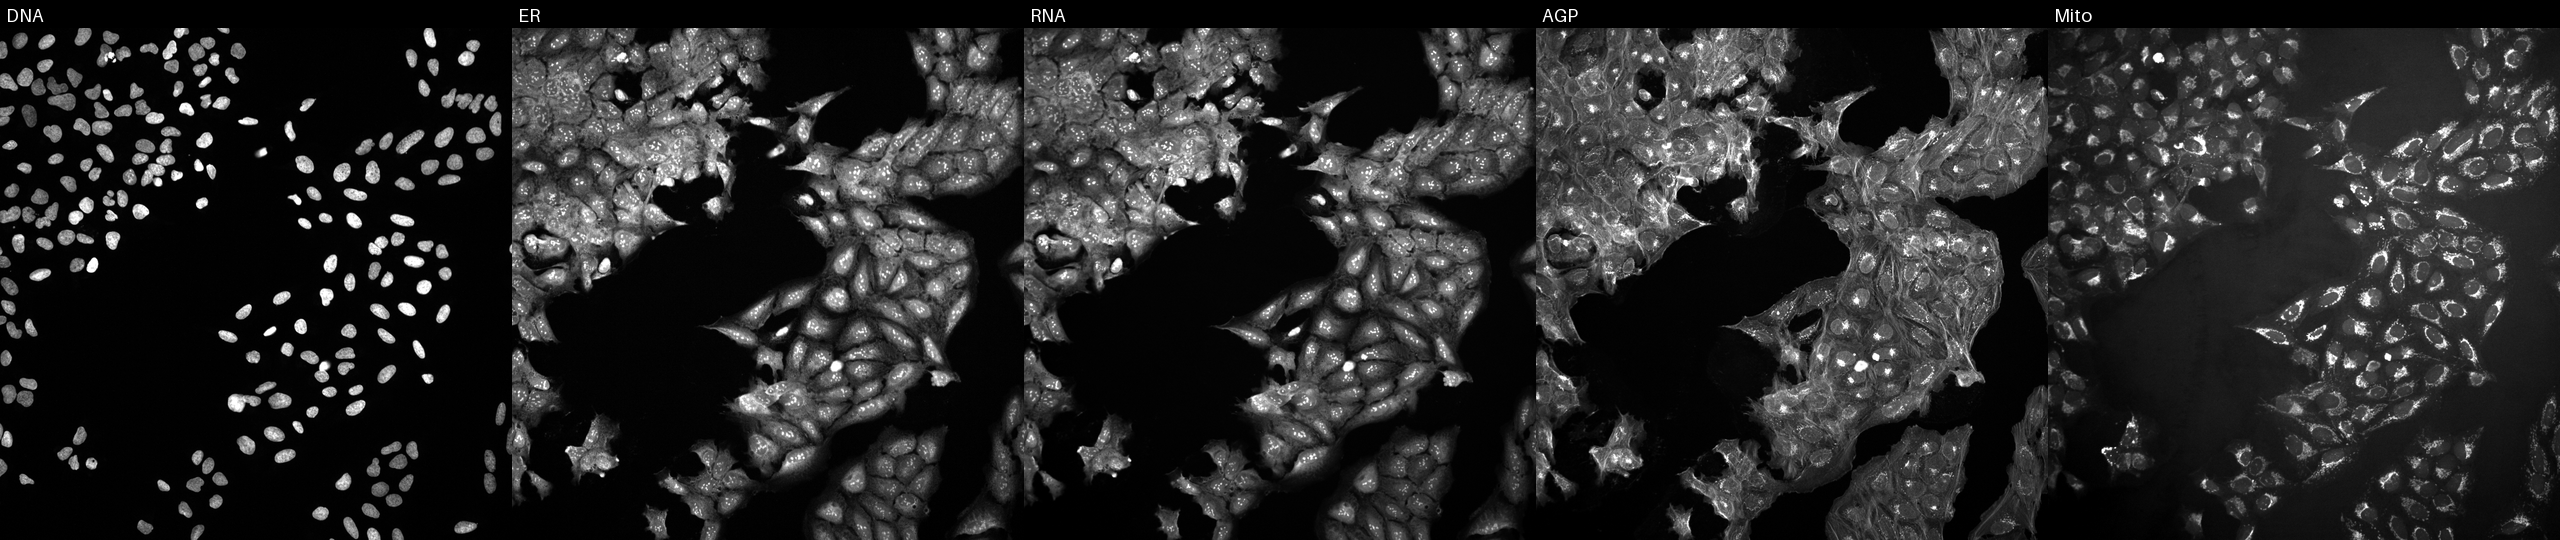
From left to right: DNA (nuclei); ER (endoplasmic reticulum); RNA (nucleoli and cytoplasmic RNA); AGP (actin cytoskeleton, Golgi, and plasma membrane); Mito (mitochondria). U2OS osteosarcoma cells untreated (empty-well control) (JUMP id JCP2022_999999). Cell Painting assay, JUMP-CP dataset. Source 10, plate Dest210531-152149, well H08.